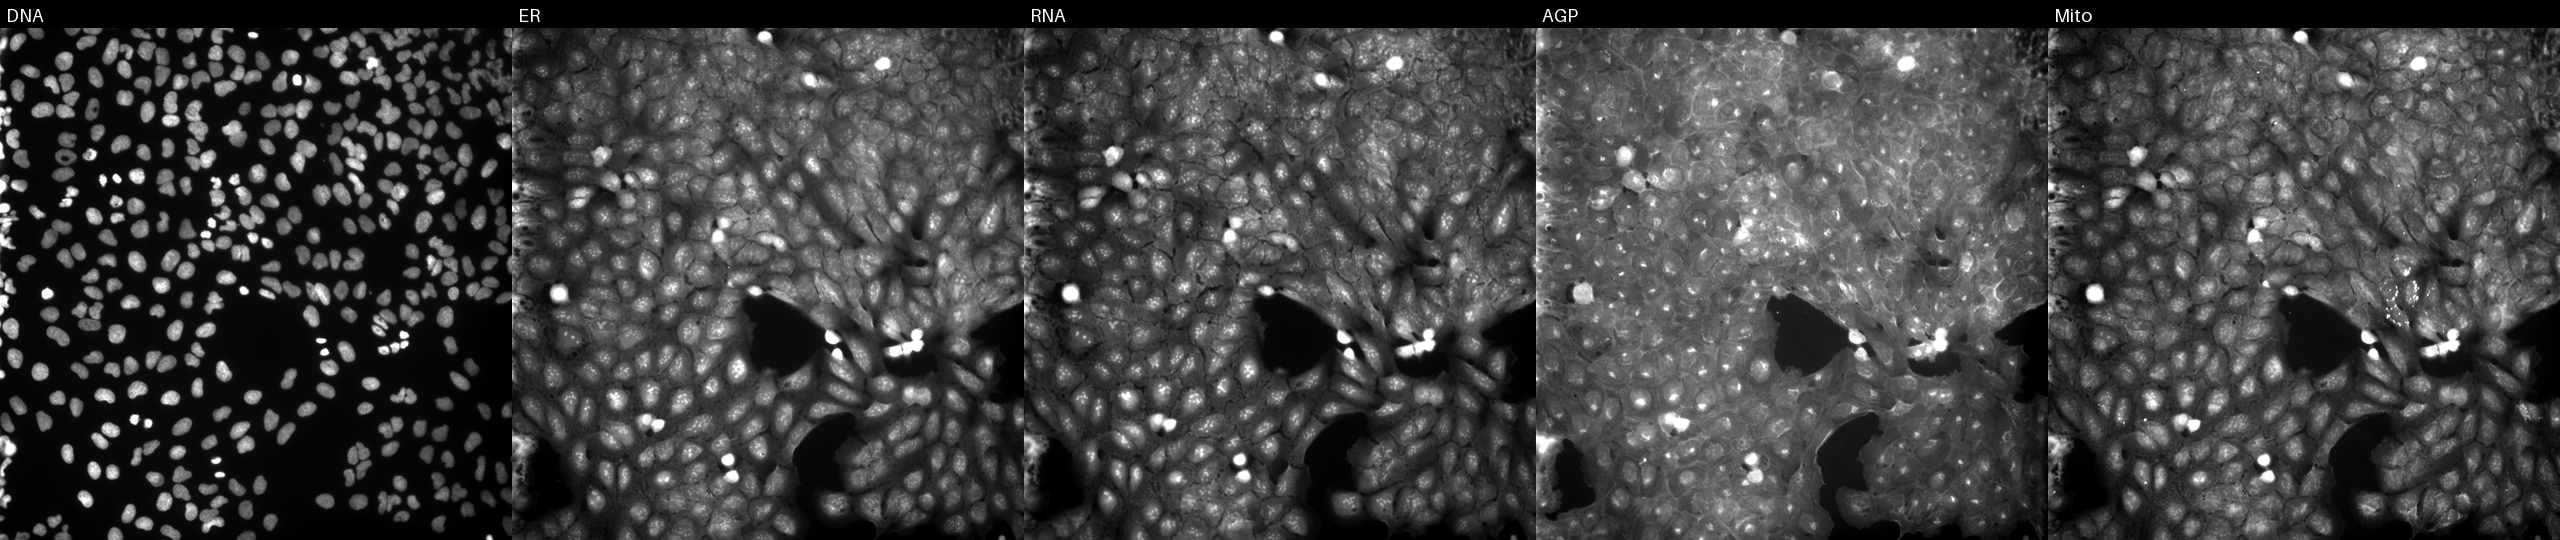
High-content fluorescence microscopy (Cell Painting). Cell line: U2OS. Perturbation: exposed to a small-molecule compound (InChIKey VZPUMVQQBRFVJG-UHFFFAOYSA-N). Panels show, left to right, DNA, ER, RNA, AGP, and Mito. Source 9, plate GR00003381, well N15.